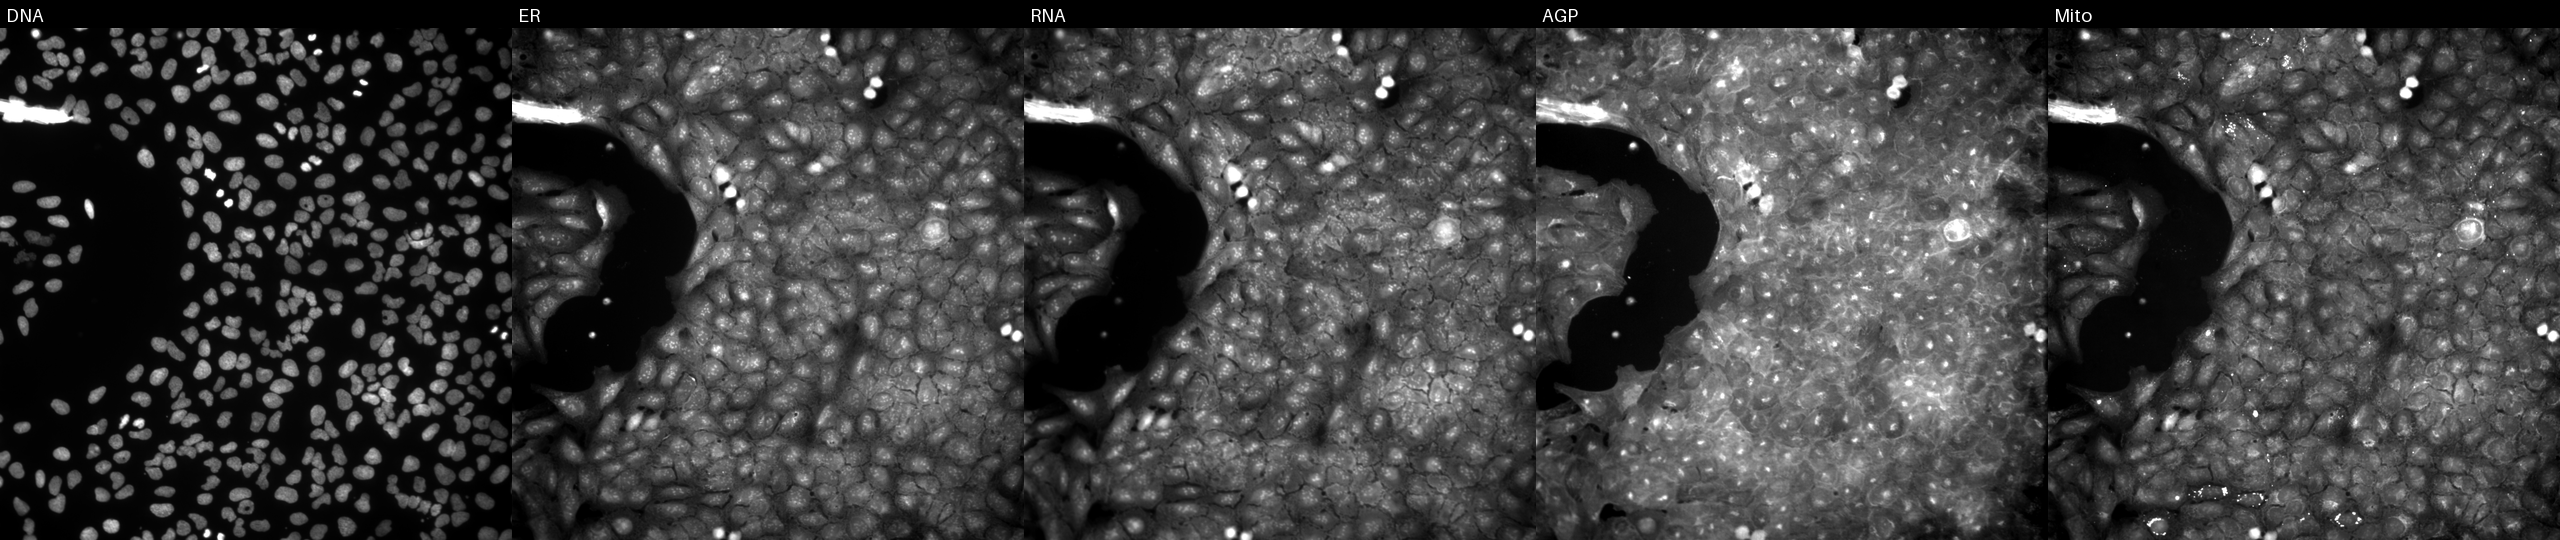
Five-channel Cell Painting image of U2OS cells exposed to the positive-control compound aloxistatin (JUMP id JCP2022_085227). From left to right: Hoechst 33342, concanavalin A, SYTO 14, phalloidin and WGA, MitoTracker.